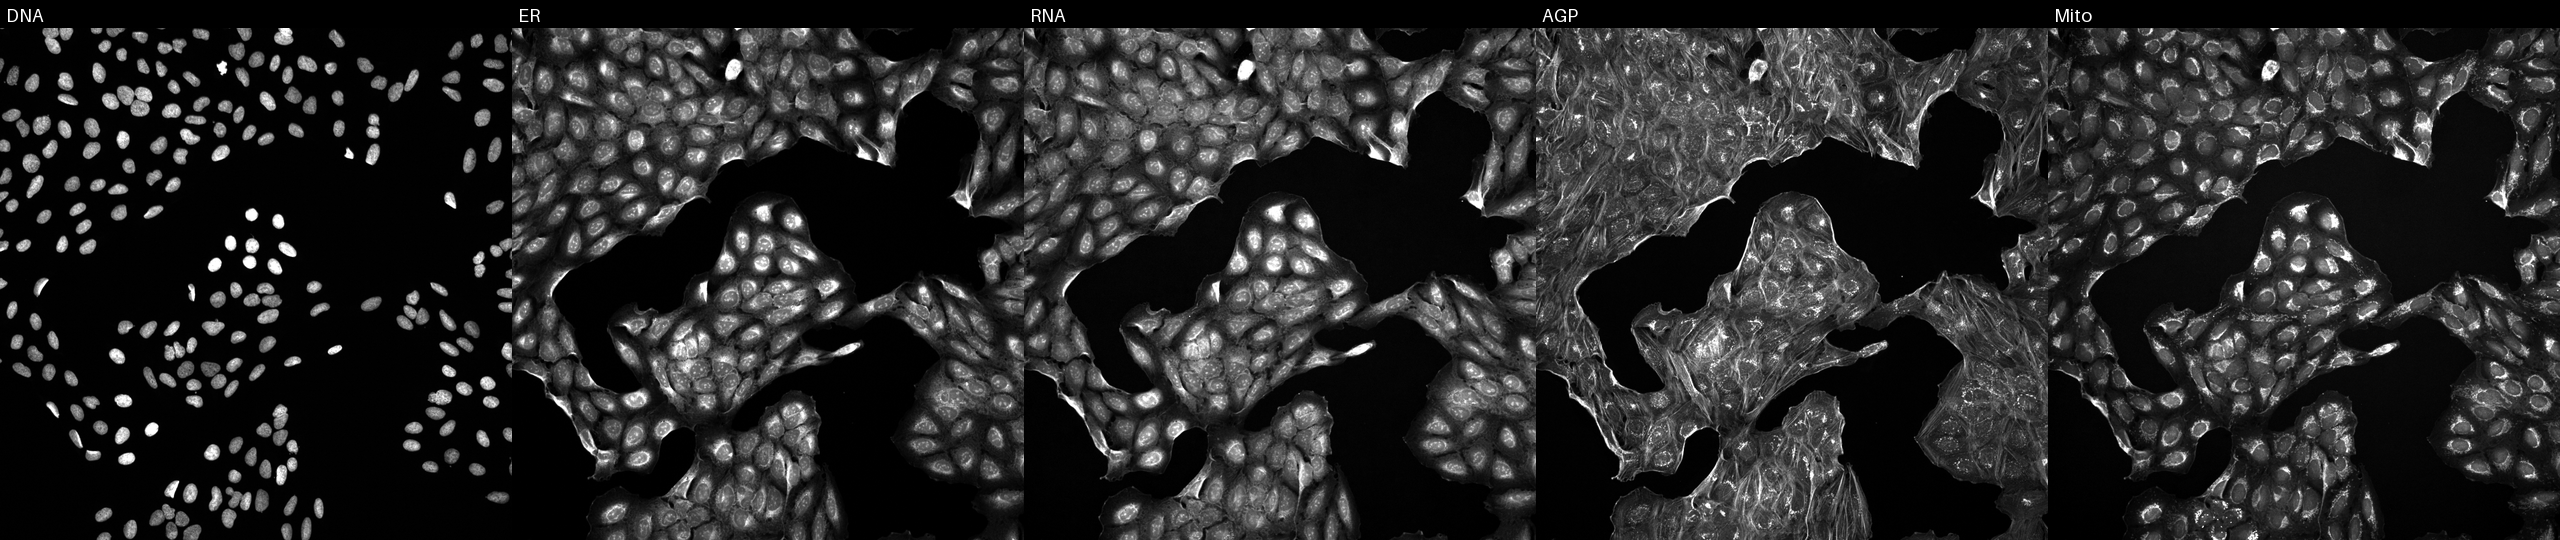
U2OS cells, Cell Painting assay, treated with a small-molecule compound (InChIKey KPYSYYIEGFHWSV-UHFFFAOYSA-N) [SMILES: NCC(CC(=O)O)c1ccc(Cl)cc1]. Channels (left→right): DNA, ER, RNA, AGP, and Mito. Each panel is percentile-stretched 16-bit fluorescence. Source 5, plate ACPJUM012, well G13.